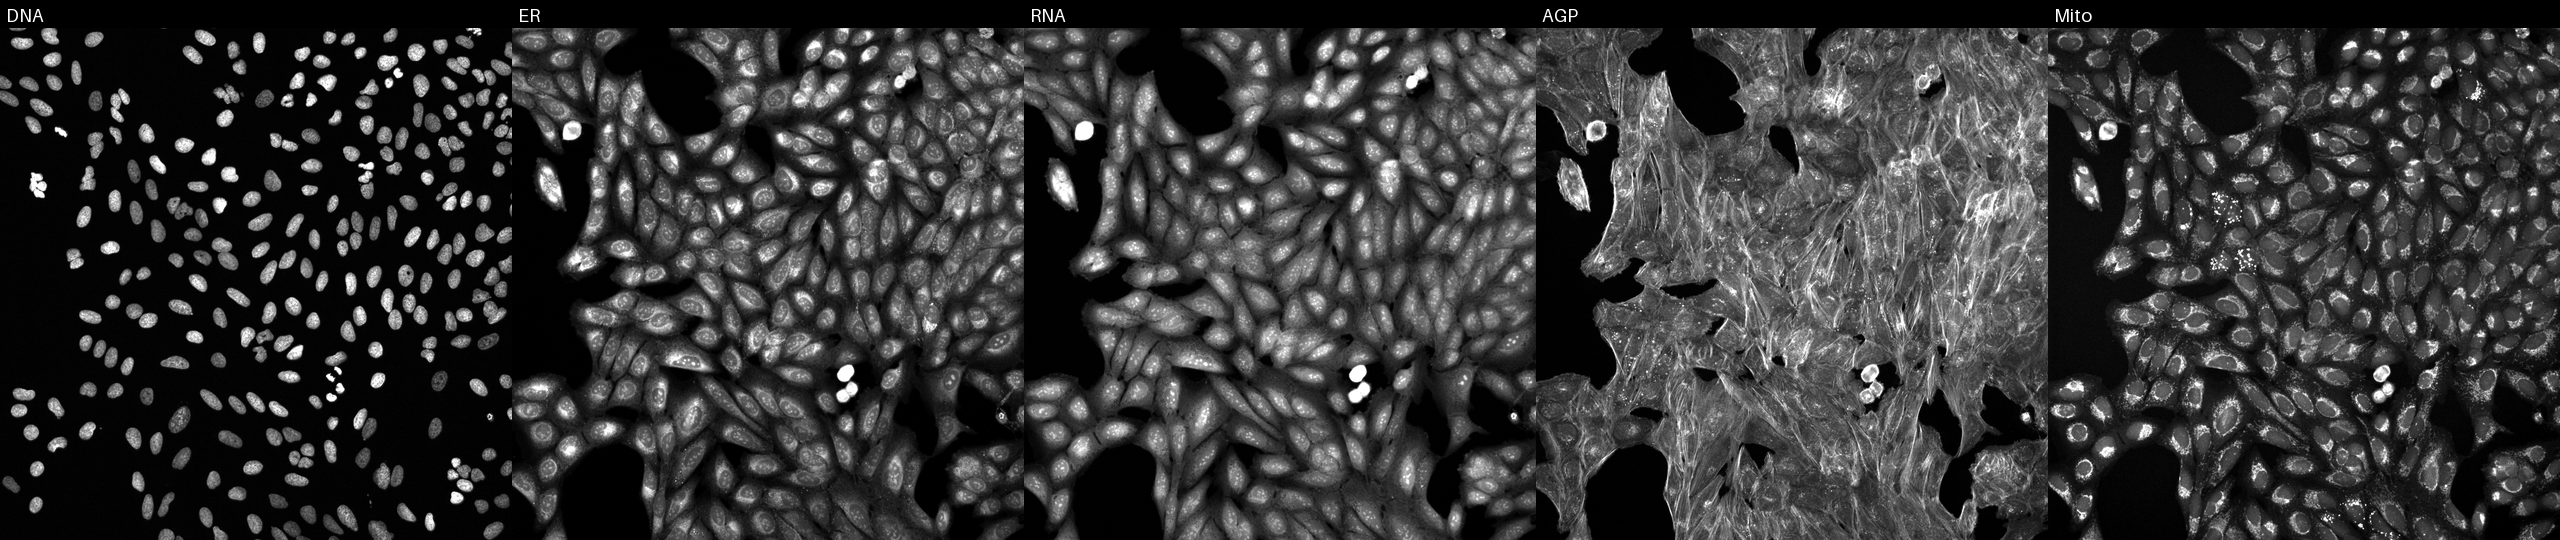
The five panels, left to right, show Hoechst 33342, concanavalin A, SYTO 14, phalloidin and WGA, MitoTracker. U2OS osteosarcoma cells treated with a small-molecule compound (InChIKey ZJMDTBBCNMGFMS-UHFFFAOYSA-N) (JUMP id JCP2022_113710). Cell Painting assay, JUMP-CP dataset. Source 6, plate 110000293093, well C18.